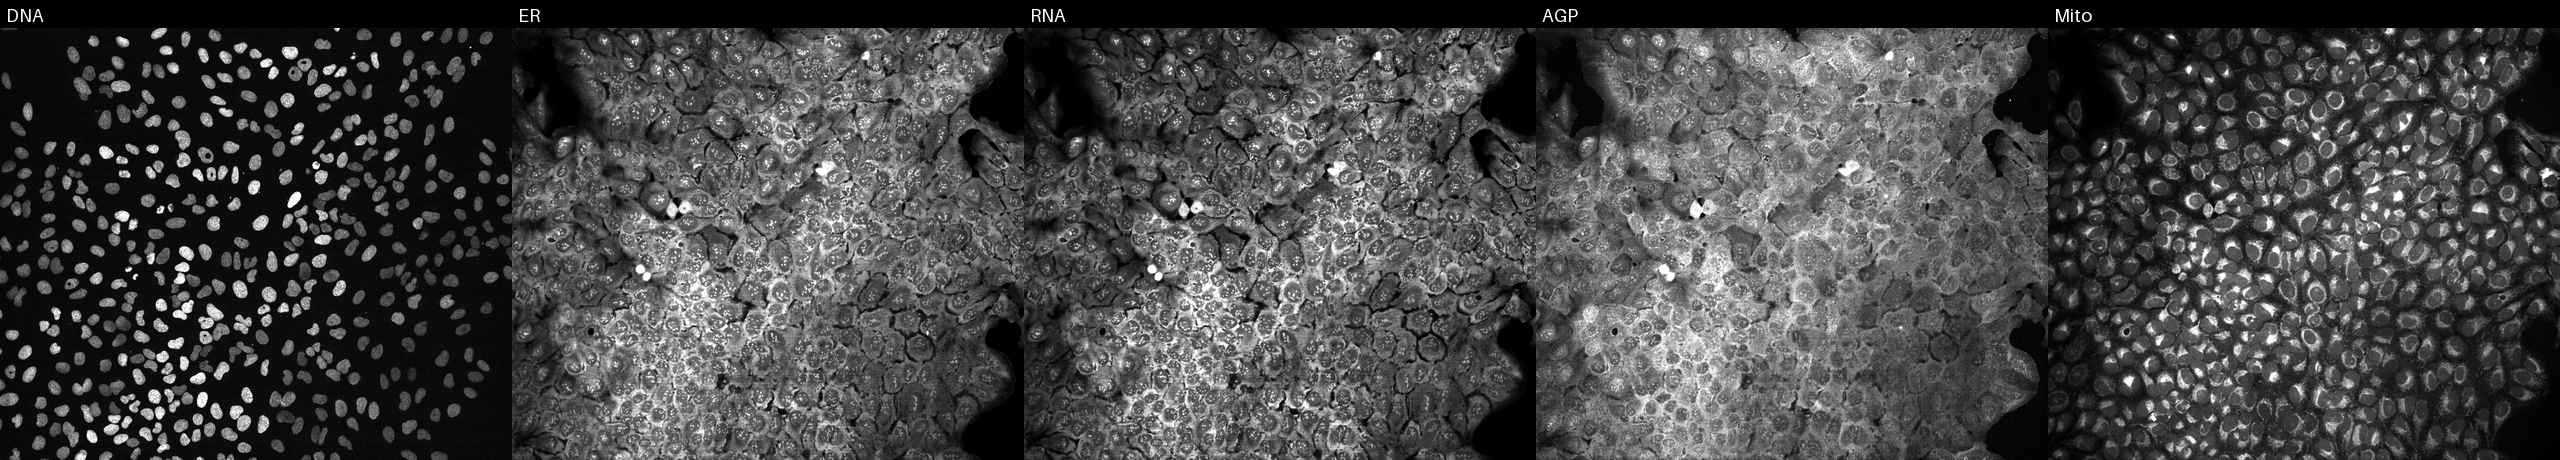
This image strip shows the five Cell Painting channels for a single field of U2OS cells with CYP26A1 knocked out by CRISPR (JUMP id JCP2022_801627). The five panels, left to right, show Hoechst 33342, concanavalin A, SYTO 14, phalloidin and WGA, MitoTracker.